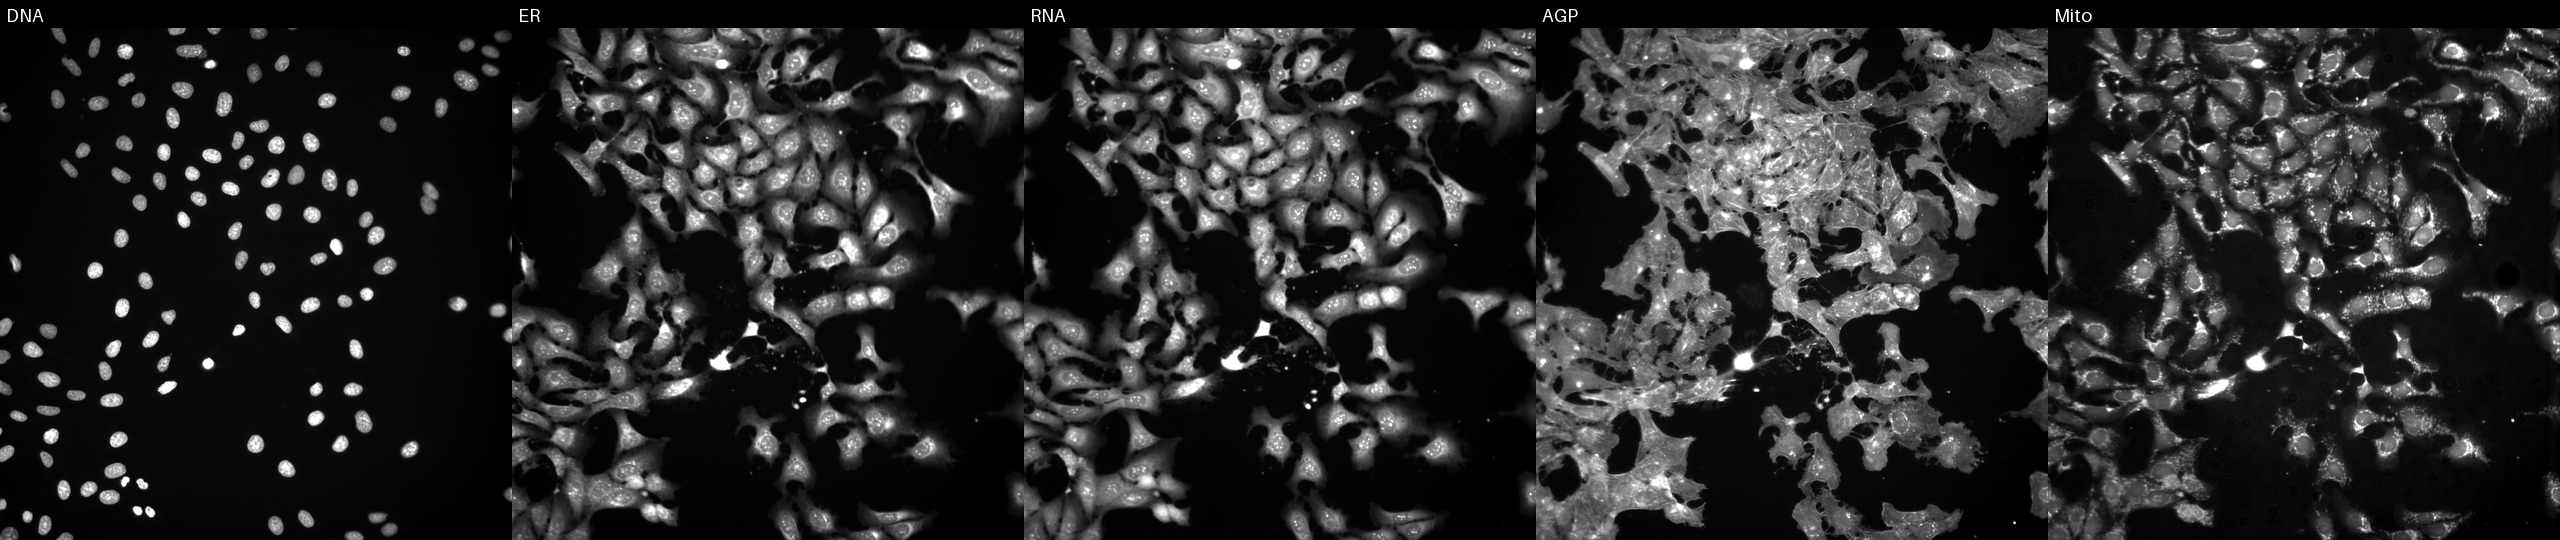
U2OS cells, Cell Painting assay, treated with FK-866 (positive-control compound) (JUMP id JCP2022_046054). Channels (left→right): DNA, ER, RNA, AGP, and Mito. Each panel is percentile-stretched 16-bit fluorescence.